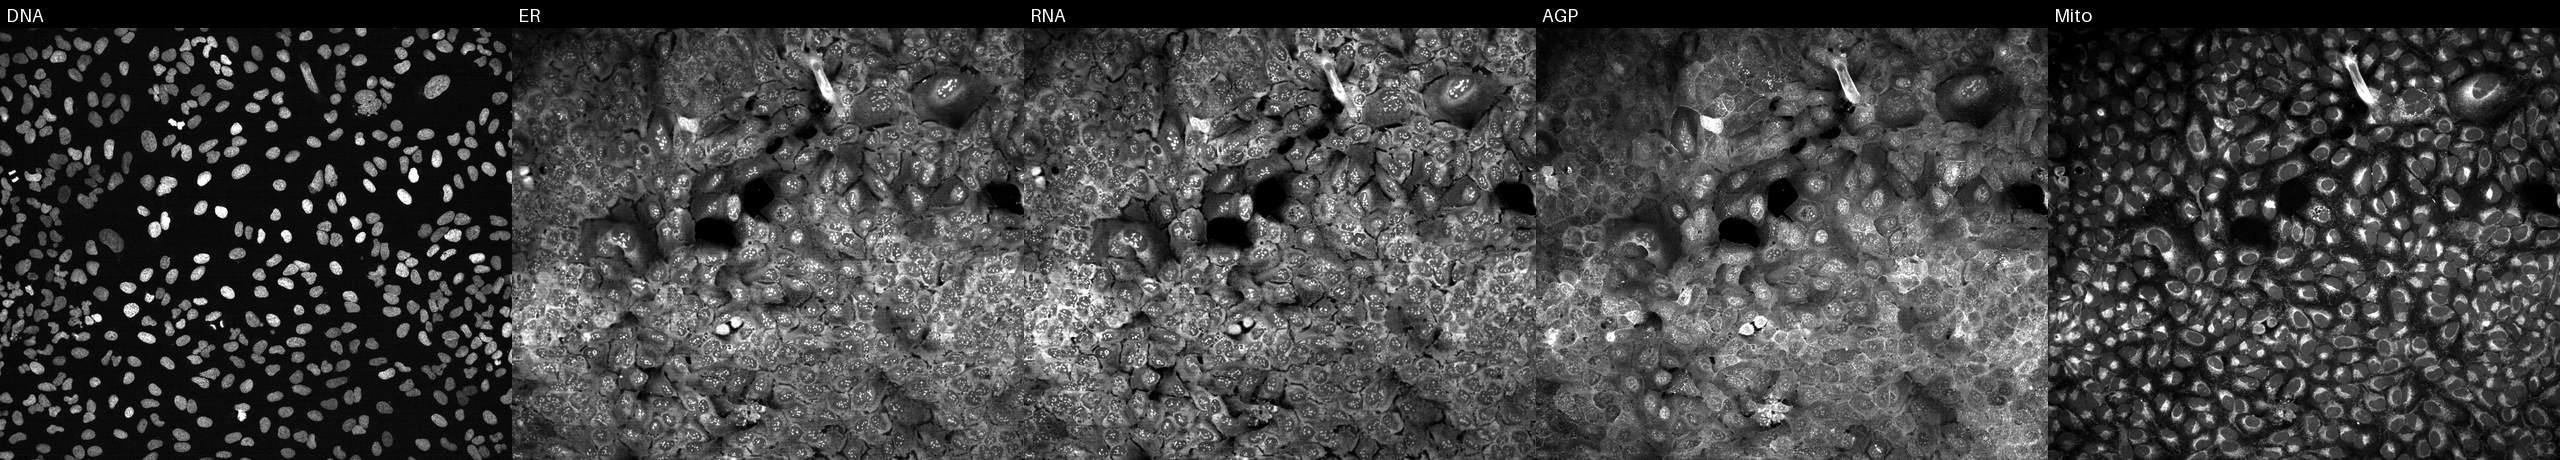
From left to right: DNA (nuclei); ER (endoplasmic reticulum); RNA (nucleoli and cytoplasmic RNA); AGP (actin cytoskeleton, Golgi, and plasma membrane); Mito (mitochondria). U2OS osteosarcoma cells CRISPR-edited to disrupt DDX42. Cell Painting assay, JUMP-CP dataset.